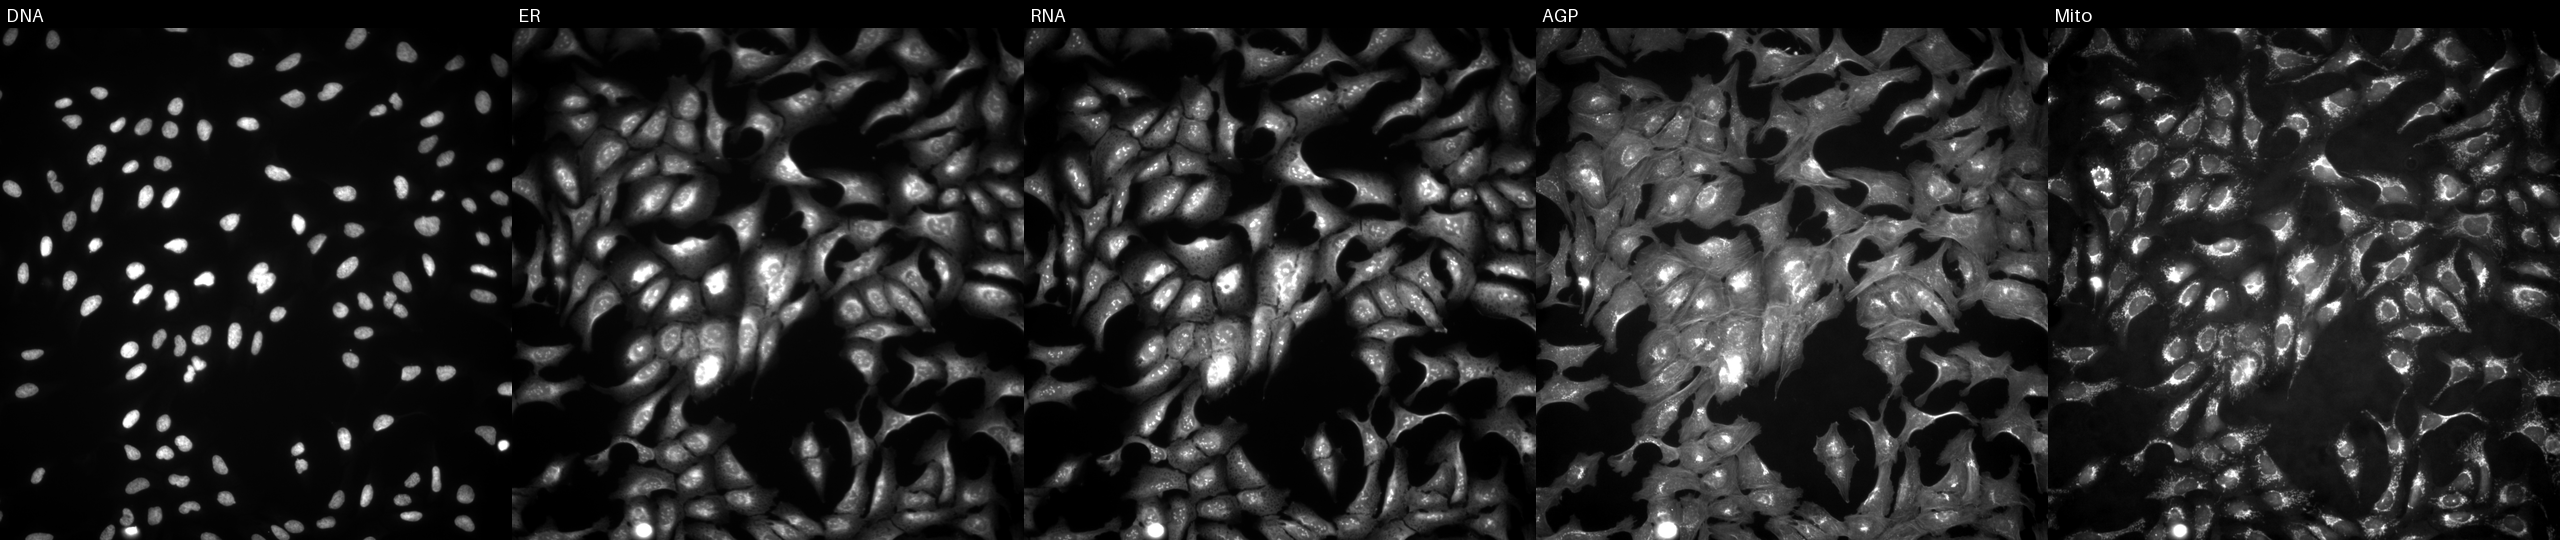
U2OS cells, Cell Painting assay, with CCDC102B overexpressed (ORF) (JUMP id JCP2022_911776). Channels (left→right): DNA, ER, RNA, AGP, and Mito. Each panel is percentile-stretched 16-bit fluorescence. Source 4, plate BR00123509, well E12.